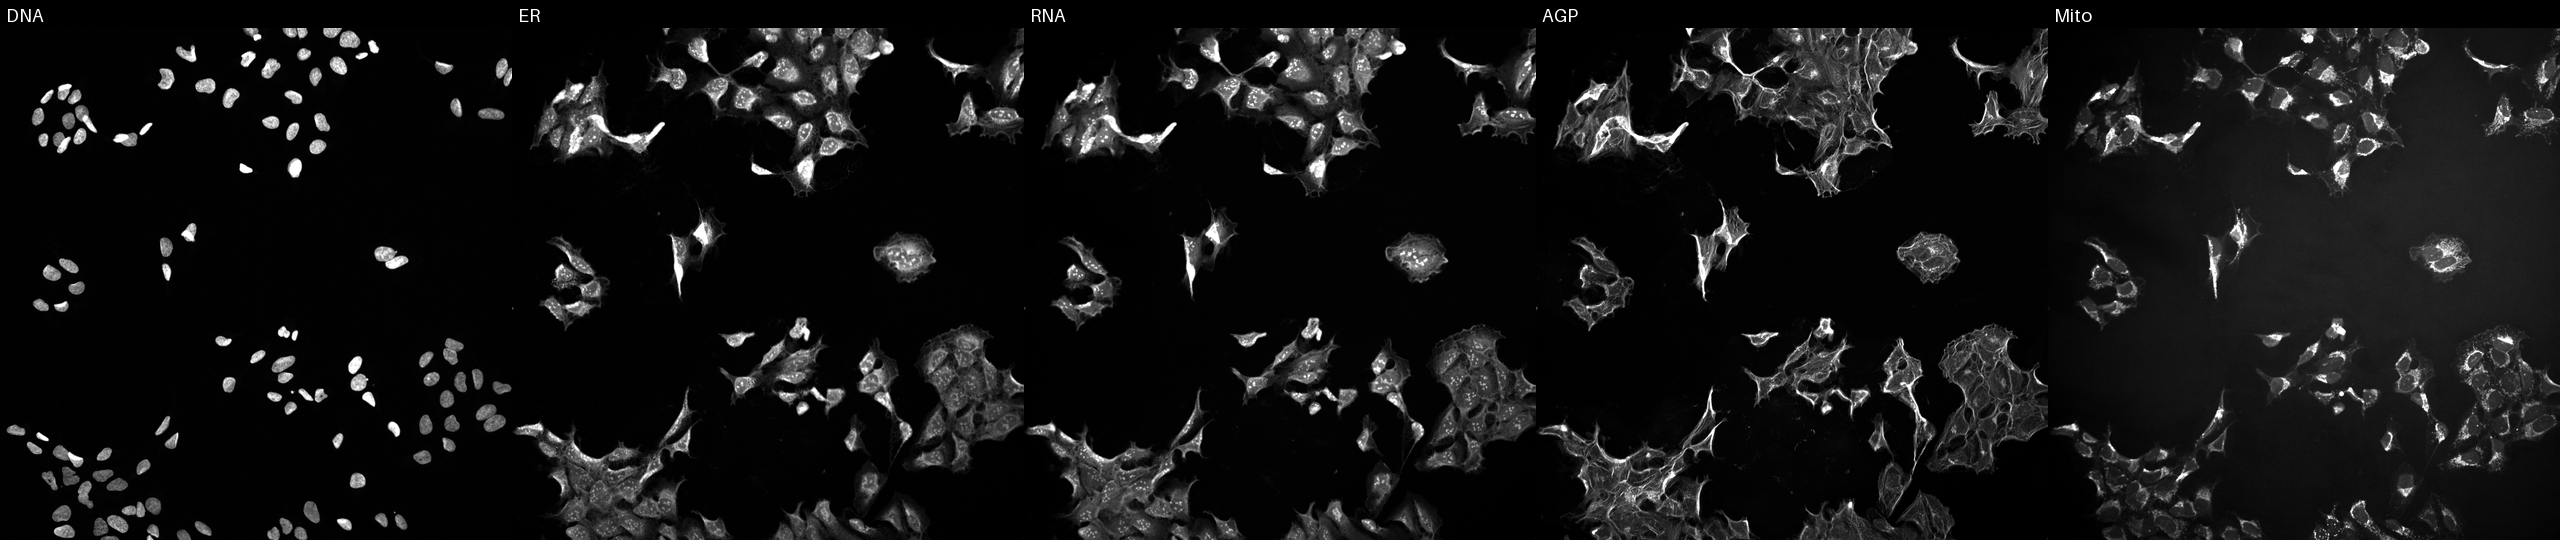
Five-channel Cell Painting image of U2OS cells exposed to a small-molecule compound (InChIKey KSCFJBIXMNOVSH-UHFFFAOYSA-N) (JUMP id JCP2022_046649). Panels show, left to right, DNA, ER, RNA, AGP, and Mito.